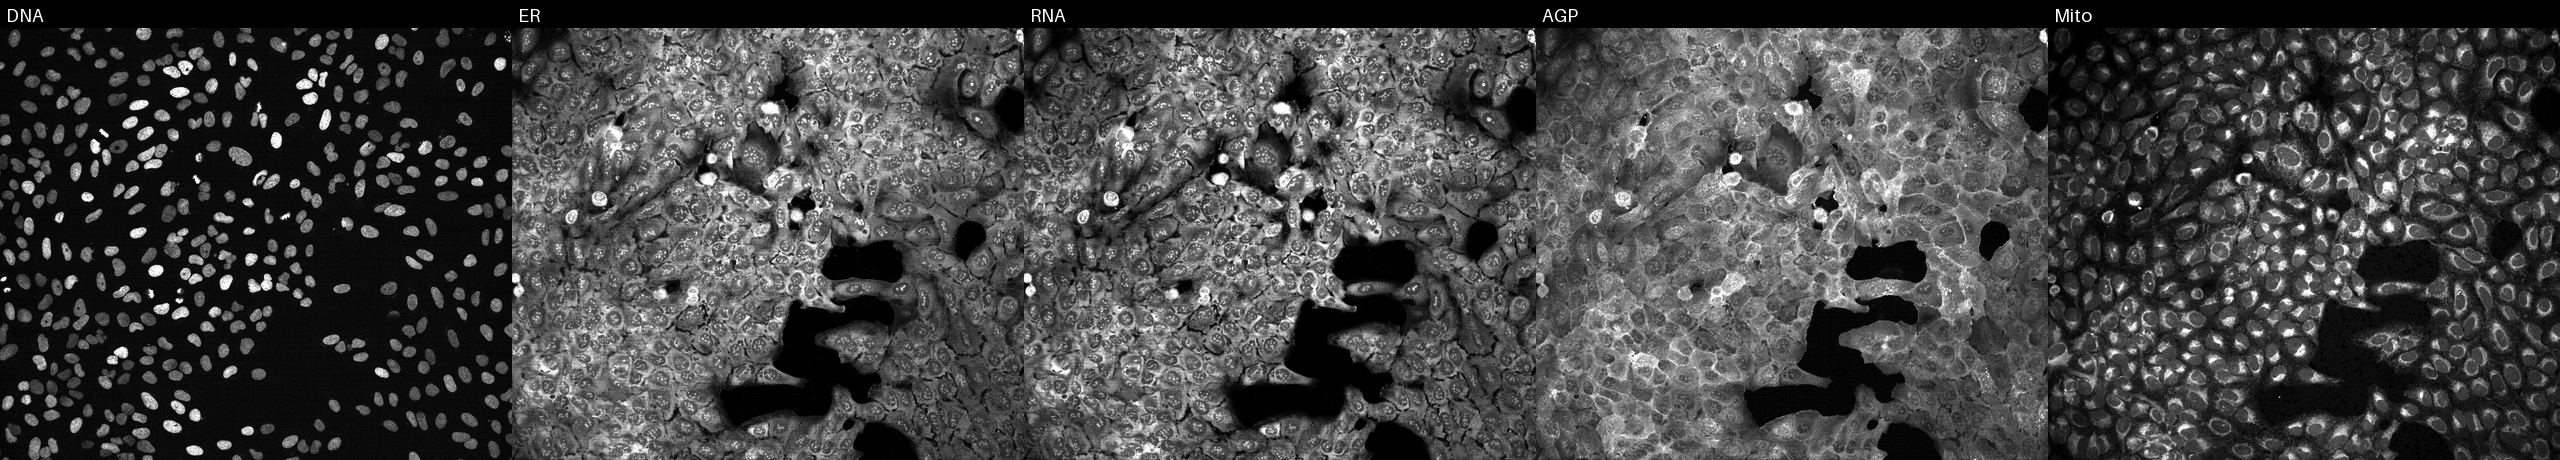
JUMP Cell Painting — CRISPR plate. U2OS cells with BPI knocked out by CRISPR (JUMP id JCP2022_800915). Panels show, left to right, DNA (nuclei); ER (endoplasmic reticulum); RNA (nucleoli and cytoplasmic RNA); AGP (actin cytoskeleton, Golgi, and plasma membrane); Mito (mitochondria).